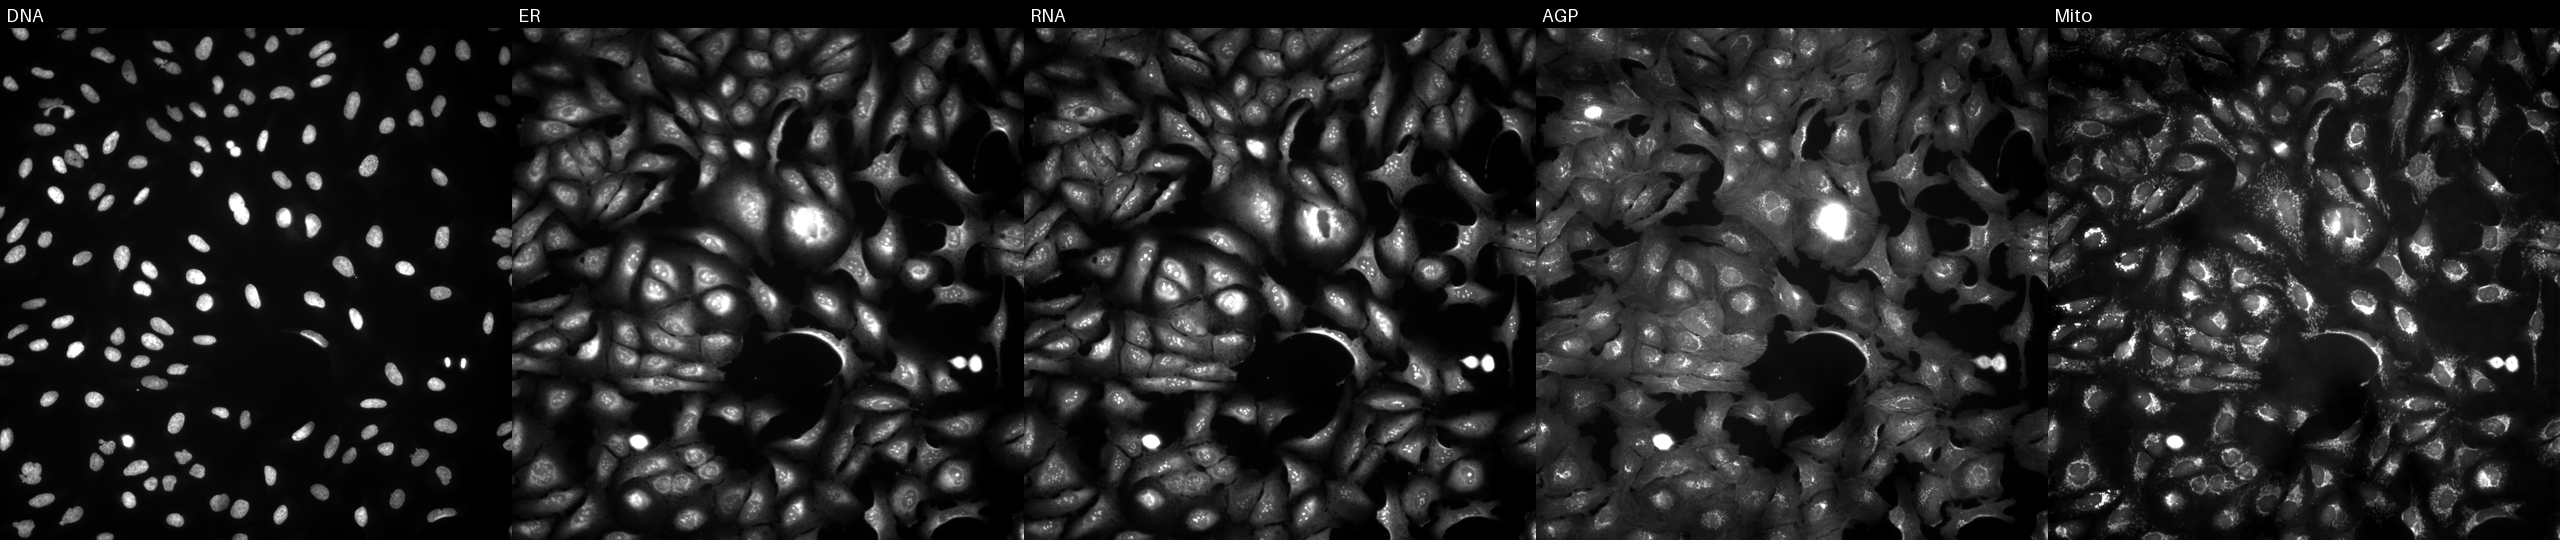
High-content fluorescence microscopy (Cell Painting). Cell line: U2OS. Perturbation: overexpressing CEP76 via ORF transduction. Panels show, left to right, Hoechst 33342, concanavalin A, SYTO 14, phalloidin and WGA, MitoTracker. Source 4, plate BR00121543, well F07.